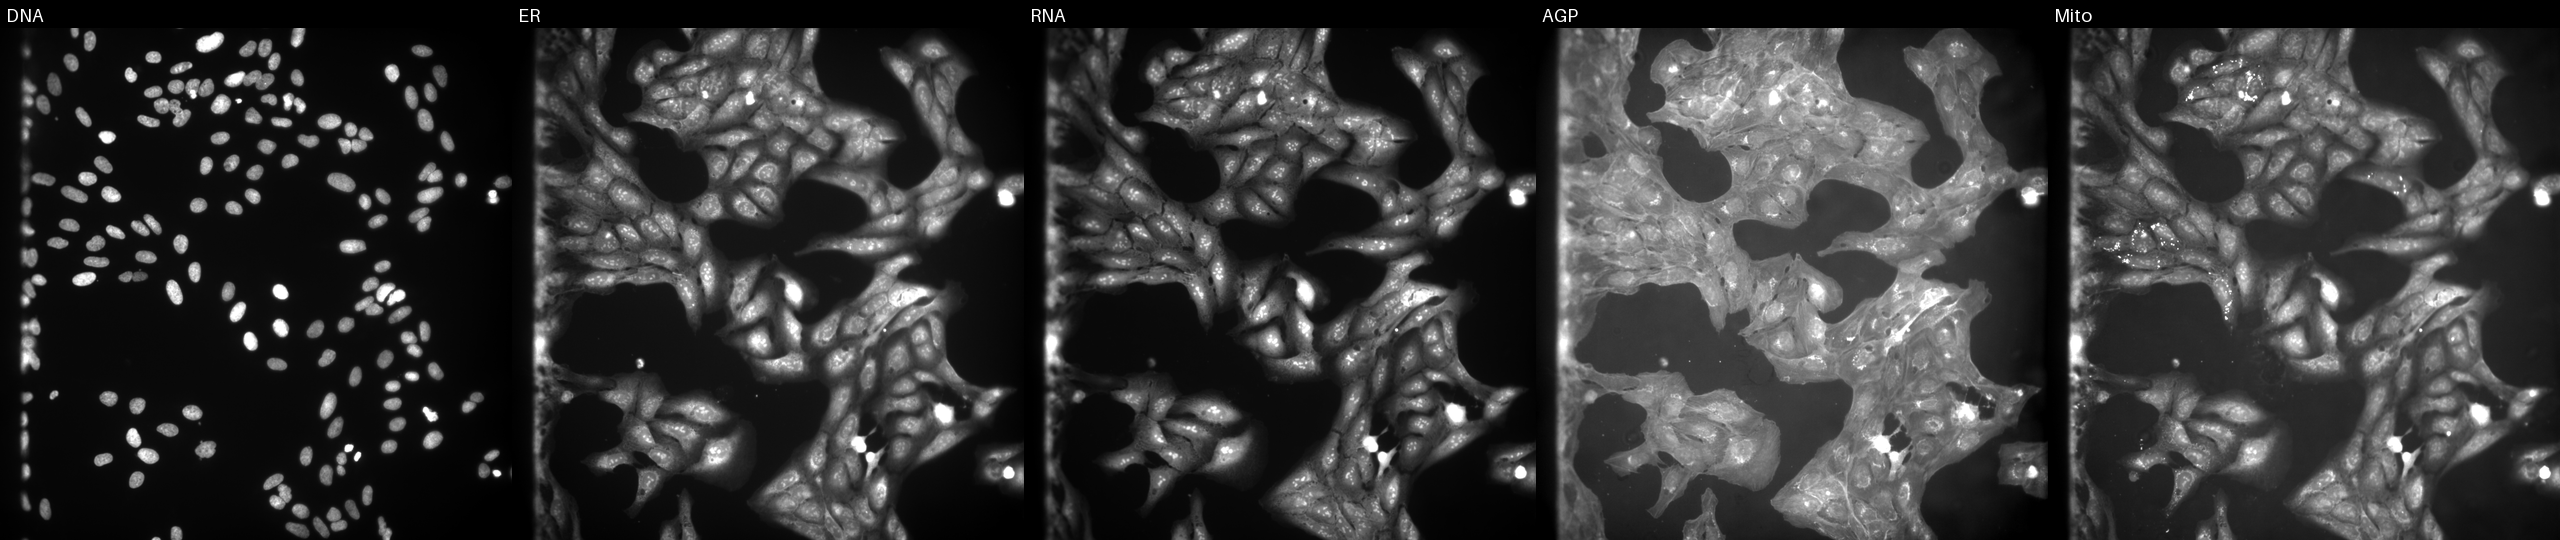
Channels (left→right): DNA (nuclei); ER (endoplasmic reticulum); RNA (nucleoli and cytoplasmic RNA); AGP (actin cytoskeleton, Golgi, and plasma membrane); Mito (mitochondria). U2OS osteosarcoma cells treated with a small-molecule compound (InChIKey UHRBDHPBCHWWAG-UHFFFAOYSA-N) (JUMP id JCP2022_089303). Cell Painting assay, JUMP-CP dataset.